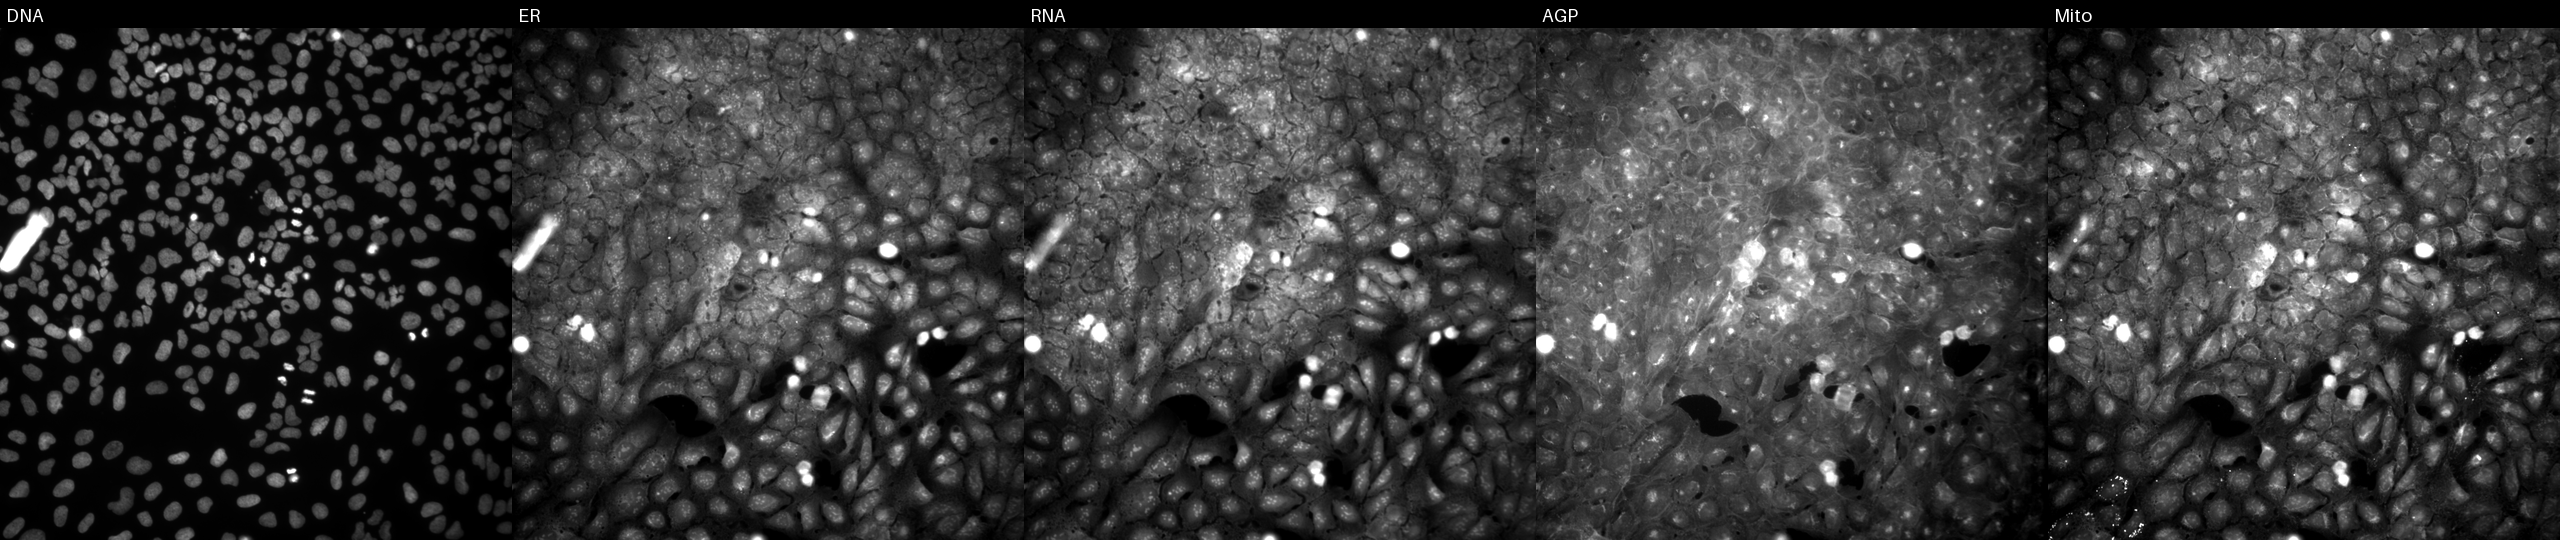
This image strip shows the five Cell Painting channels for a single field of U2OS cells exposed to a small-molecule compound (InChIKey SKJLIVNMOZLGGA-UHFFFAOYSA-N) [SMILES: Cc1cc(=Nc2ccccc2C(=O)O)n2[nH]cnc2n1] (JUMP id JCP2022_083825). From left to right: DNA, ER, RNA, AGP, and Mito. Source 9, plate GR00003381, well E32.